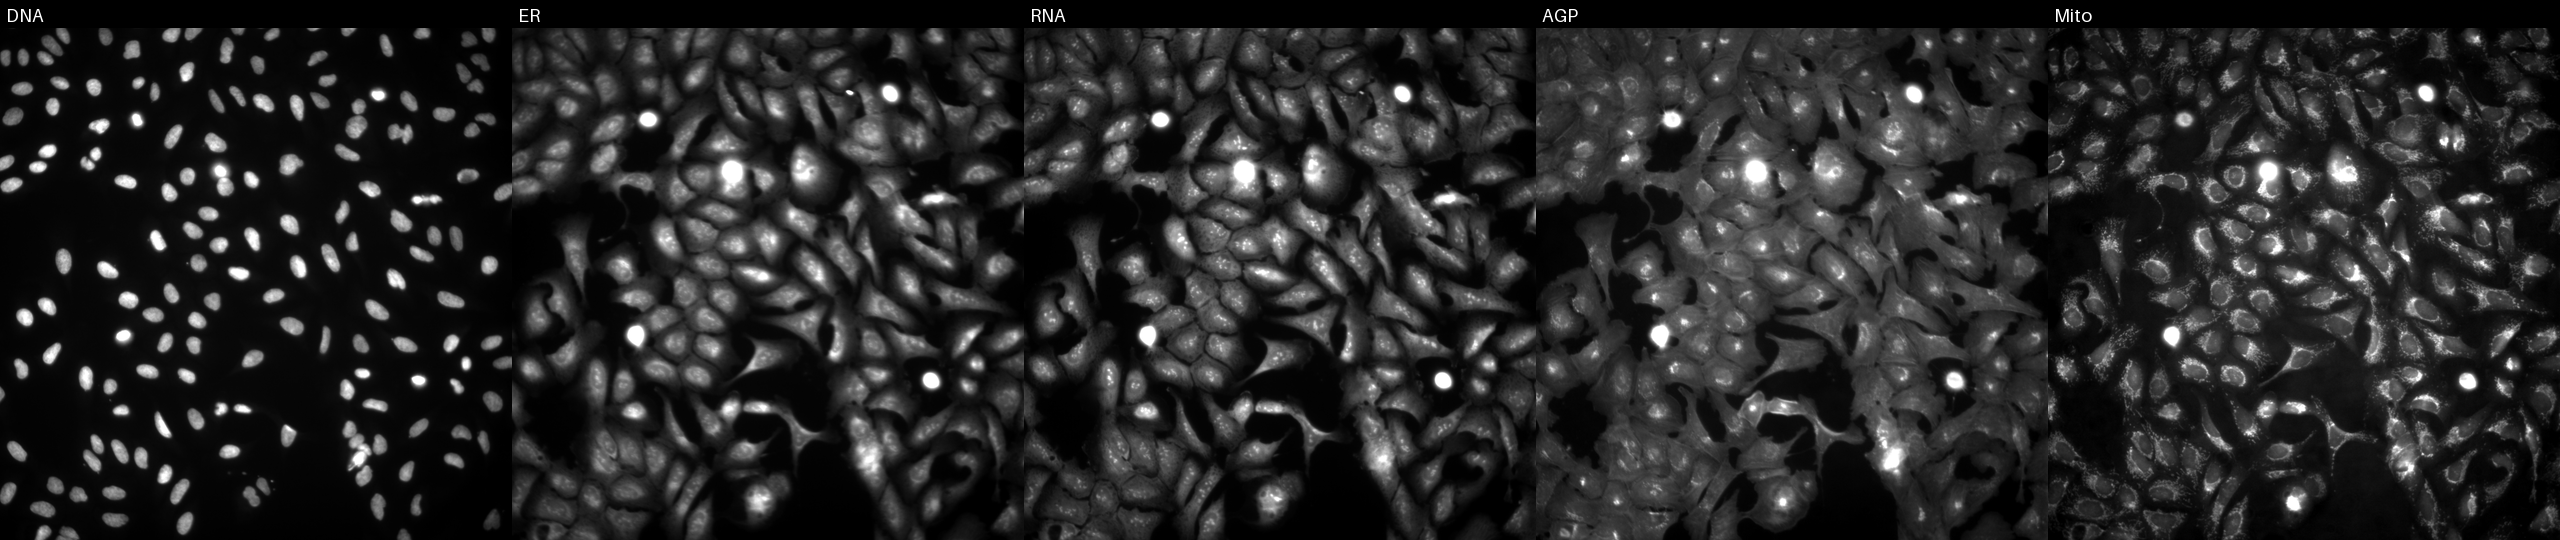
This image strip shows the five Cell Painting channels for a single field of U2OS cells with SOX14 overexpressed (ORF) (JUMP id JCP2022_906763). Panels show, left to right, Hoechst 33342, concanavalin A, SYTO 14, phalloidin and WGA, MitoTracker. Source 4, plate BR00123509, well A07.